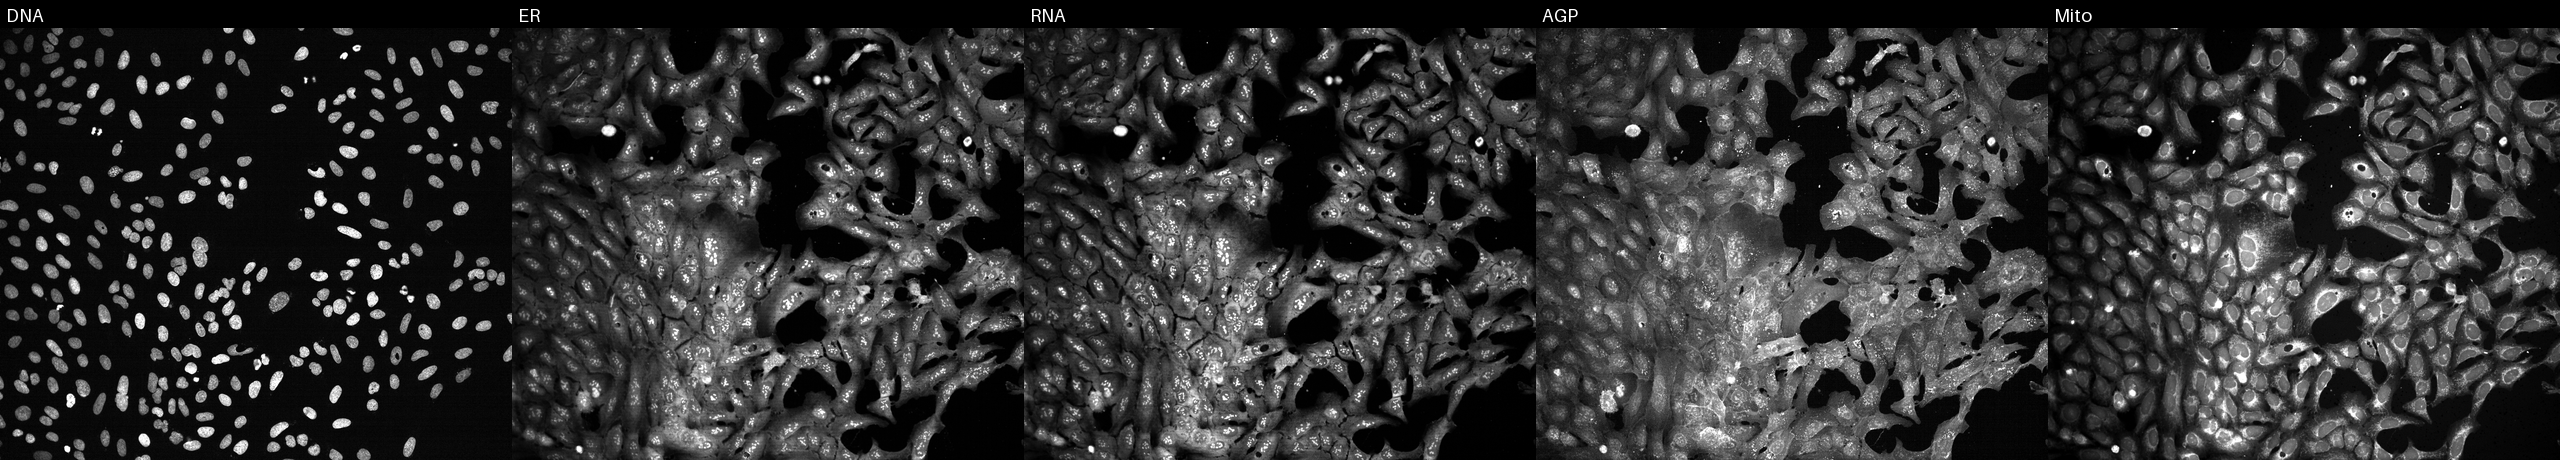
JUMP Cell Painting — CRISPR plate. U2OS cells with PHYHD1 knocked out by CRISPR (JUMP id JCP2022_805125). Channels (left→right): DNA, ER, RNA, AGP, and Mito.